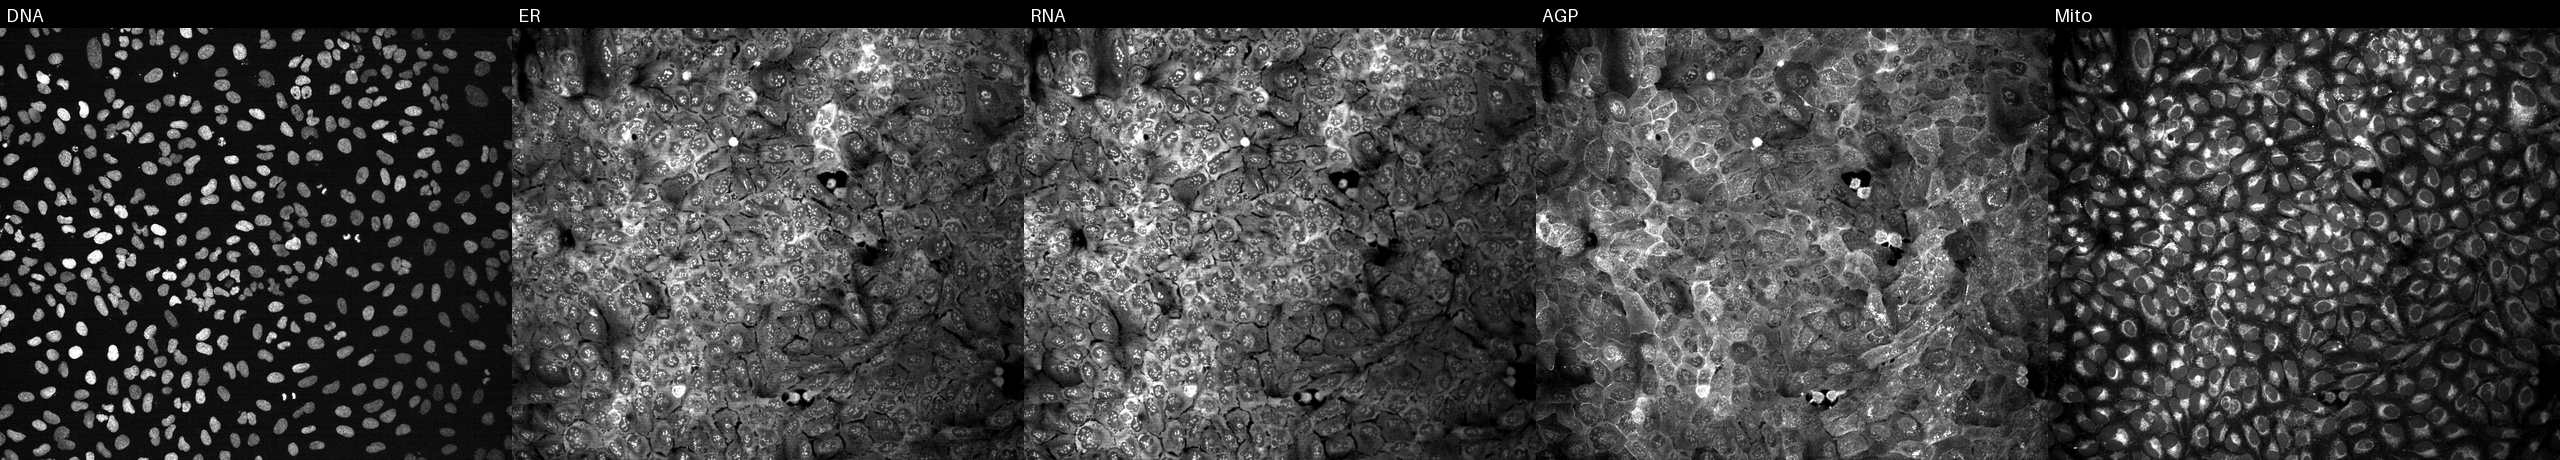
This image strip shows the five Cell Painting channels for a single field of U2OS cells with ATP6V1A knocked out by CRISPR (JUMP id JCP2022_800733). Channels (left→right): DNA, ER, RNA, AGP, and Mito. Source 13, plate CP-CC9-R4-04, well J22.